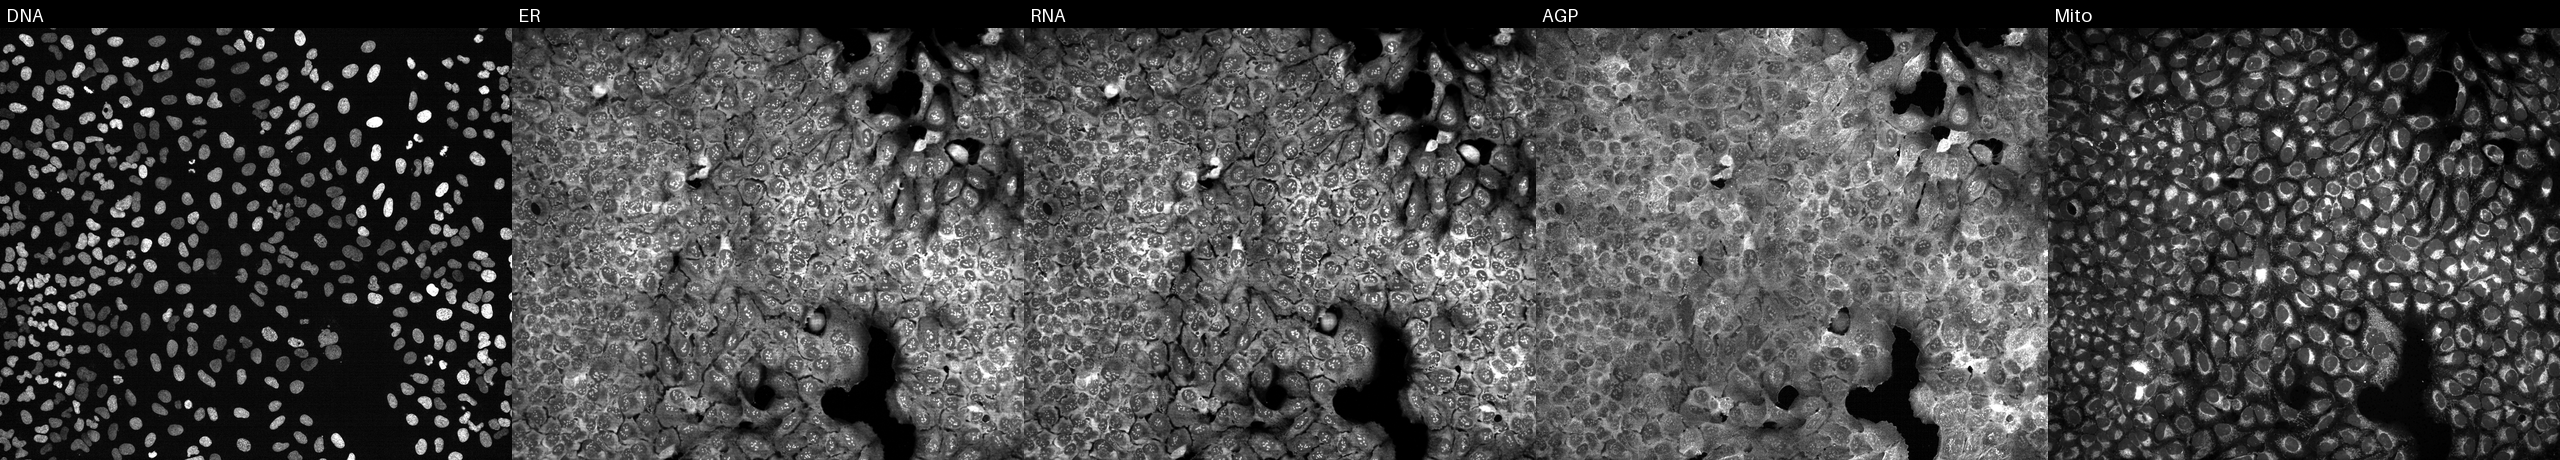
This image strip shows the five Cell Painting channels for a single field of U2OS cells following CRISPR knockout of FGF7 (JUMP id JCP2022_802393). Channels (left→right): Hoechst 33342, concanavalin A, SYTO 14, phalloidin and WGA, MitoTracker.